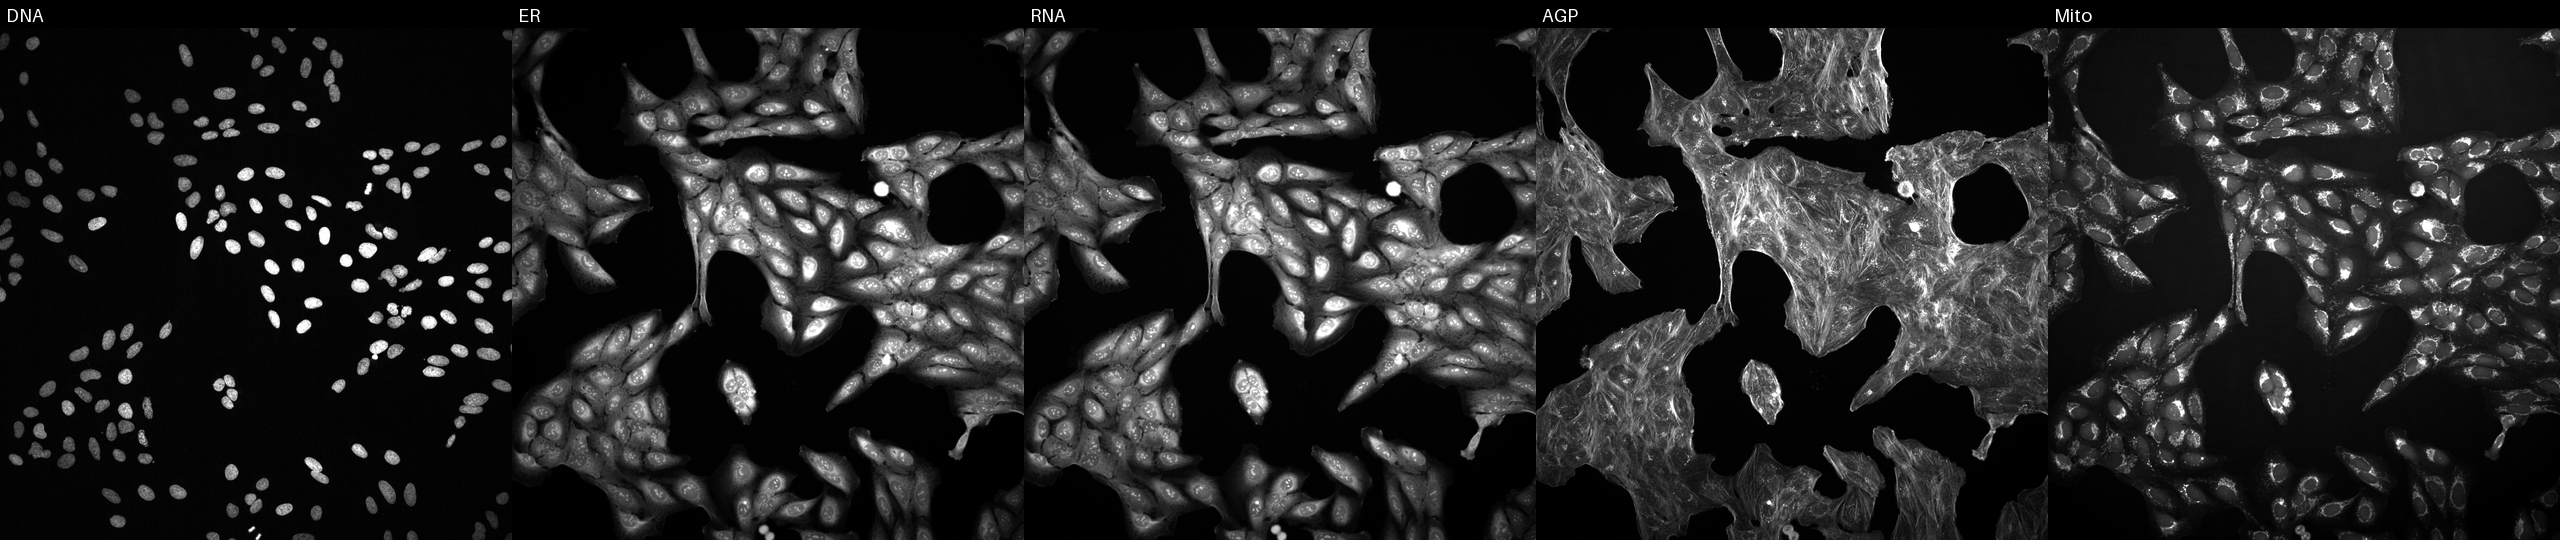
U2OS cells, Cell Painting assay, treated with a small-molecule compound (InChIKey LLVZBTWPGQVVLW-UHFFFAOYSA-N) (JUMP id JCP2022_050271). Channels (left→right): DNA (nuclei); ER (endoplasmic reticulum); RNA (nucleoli and cytoplasmic RNA); AGP (actin cytoskeleton, Golgi, and plasma membrane); Mito (mitochondria). Each panel is percentile-stretched 16-bit fluorescence. Source 2, plate 1053597936, well E12.